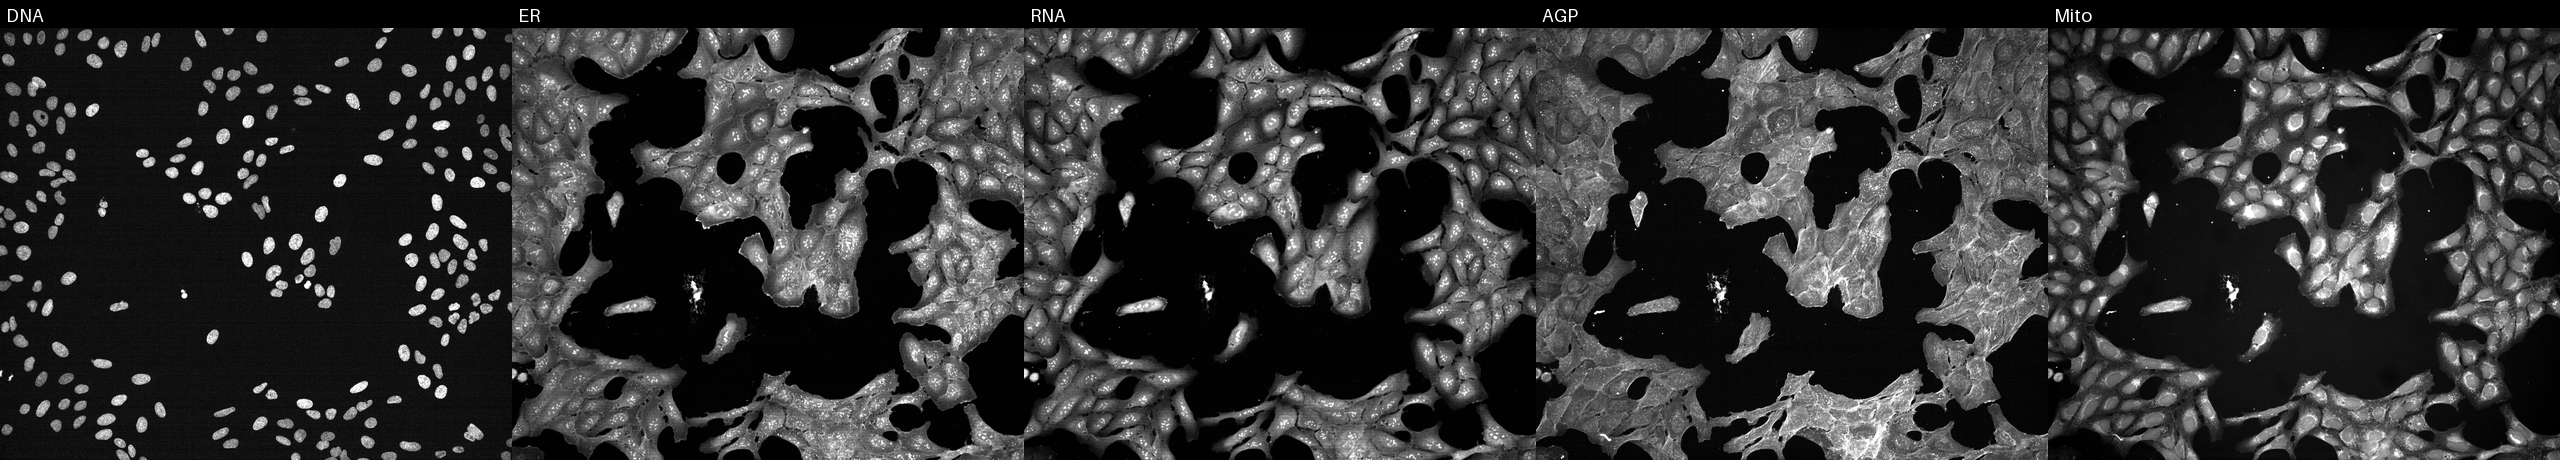
This image strip shows the five Cell Painting channels for a single field of U2OS cells exposed to a small-molecule compound (InChIKey MDKAFDIKYQMOMF-UHFFFAOYSA-N) [SMILES: FC(F)(F)c1cc(NC(=S)Nc2ccc(Br)cc2-c2nn[nH]n2)cc(C(F)(F)F)c1]. The five panels, left to right, show Hoechst 33342, concanavalin A, SYTO 14, phalloidin and WGA, MitoTracker. Source 7, plate CP2-SC1-25, well G01.